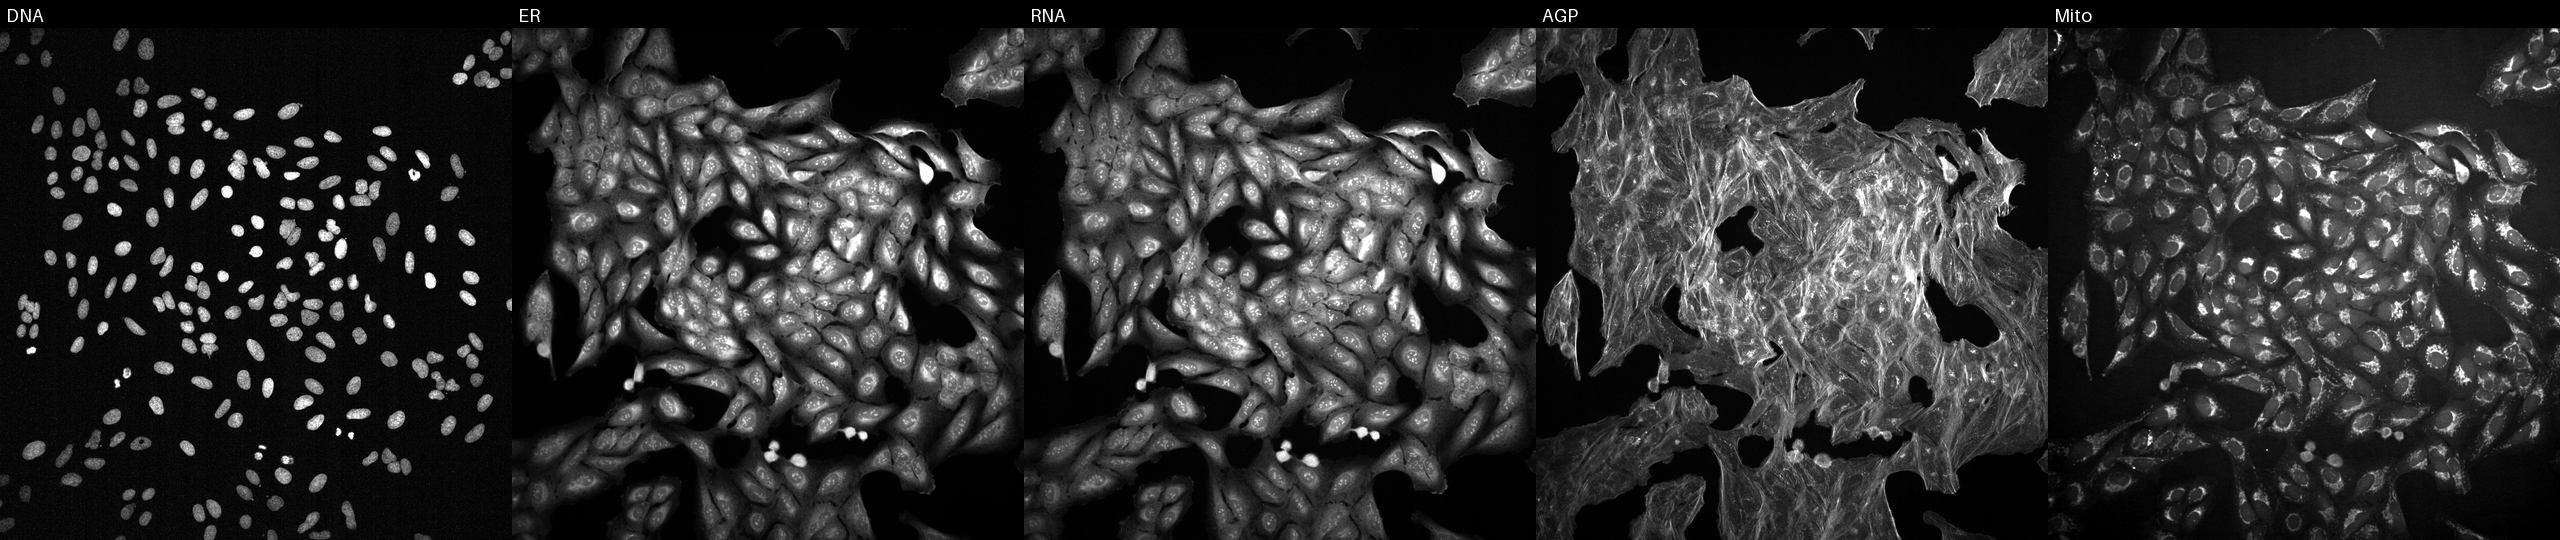
High-content fluorescence microscopy (Cell Painting). Cell line: U2OS. Perturbation: exposed to a small-molecule compound [SMILES: CCCCCC=CCC=CCC=CCC=CCCCC(=O)NCCO] (JUMP id JCP2022_049224). The five panels, left to right, show DNA (nuclei); ER (endoplasmic reticulum); RNA (nucleoli and cytoplasmic RNA); AGP (actin cytoskeleton, Golgi, and plasma membrane); Mito (mitochondria).